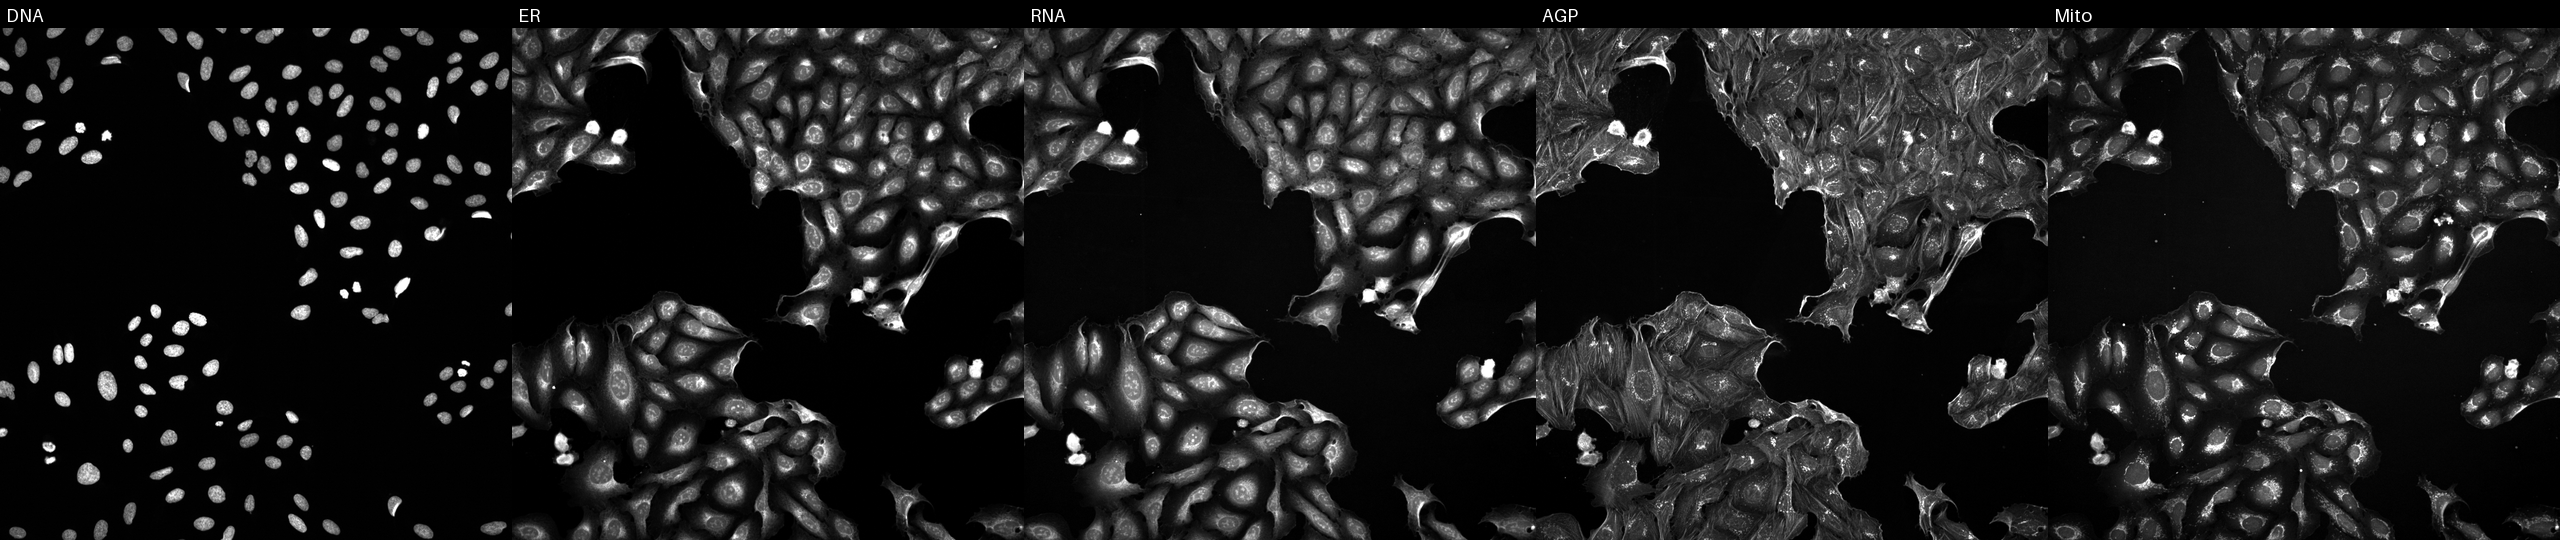
This image strip shows the five Cell Painting channels for a single field of U2OS cells perturbed with a small-molecule compound. From left to right: DNA, ER, RNA, AGP, and Mito. Source 5, plate ACPJUM051, well A15.